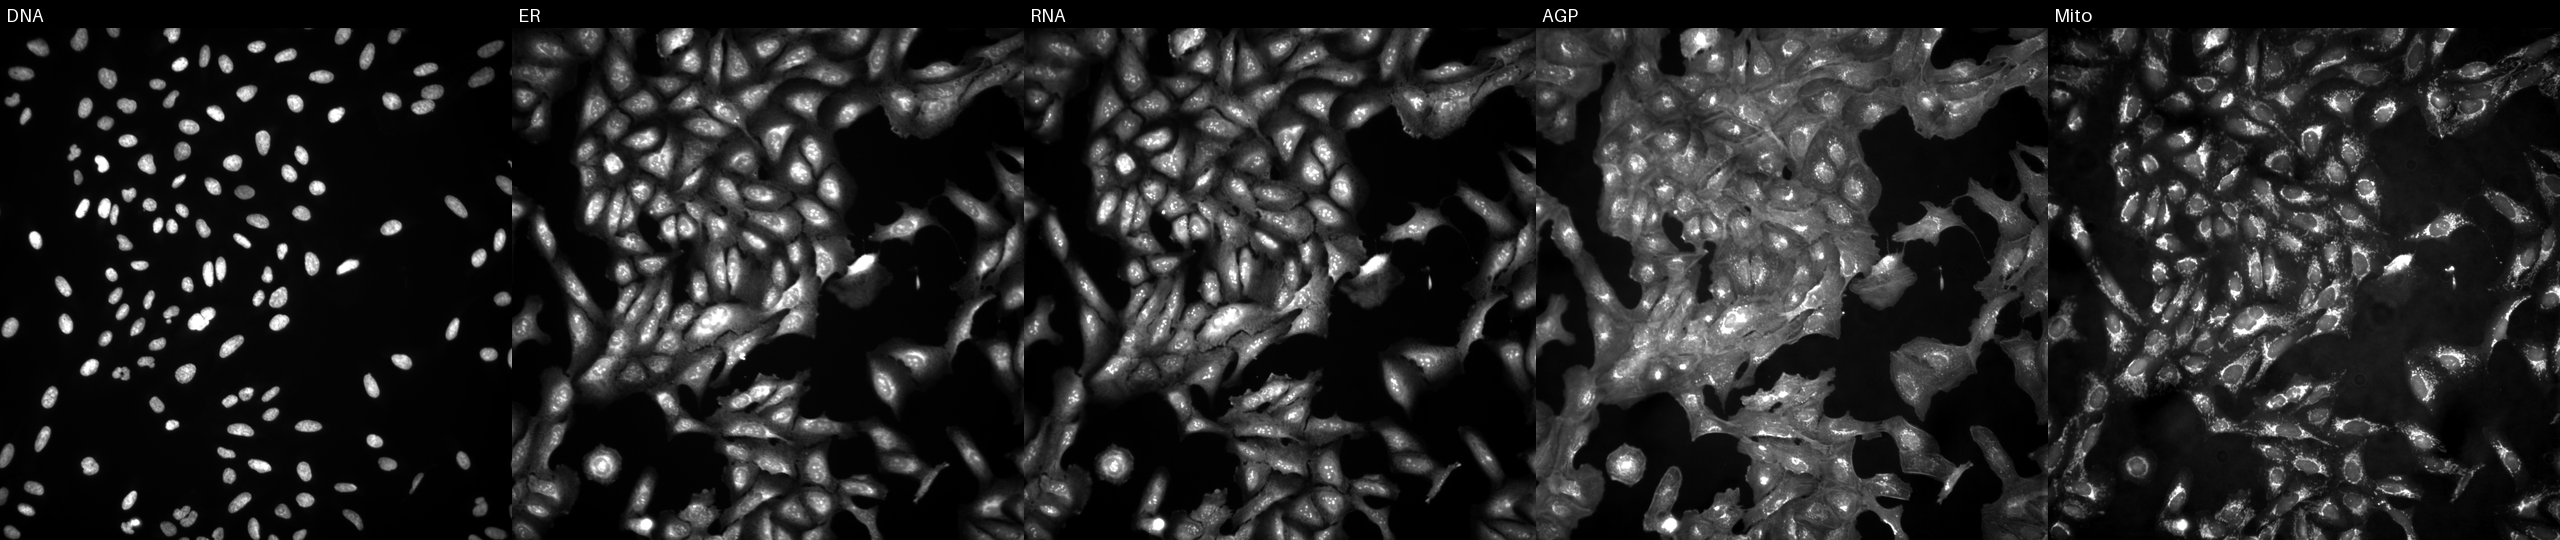
Five-channel Cell Painting image of U2OS cells untreated (empty-well control) (JUMP id JCP2022_999999). Panels show, left to right, DNA (nuclei); ER (endoplasmic reticulum); RNA (nucleoli and cytoplasmic RNA); AGP (actin cytoskeleton, Golgi, and plasma membrane); Mito (mitochondria). Source 4, plate BR00123946, well M21.